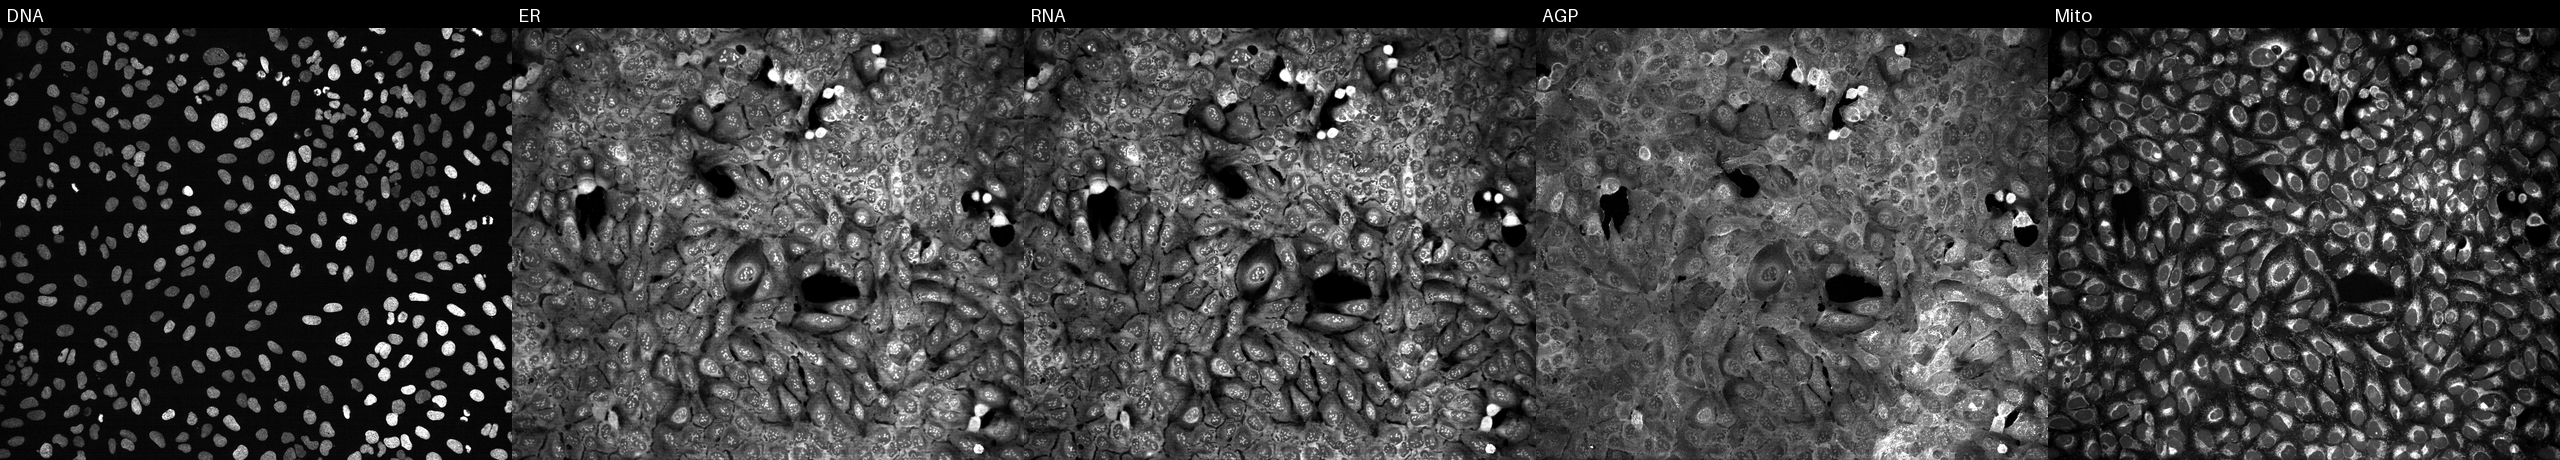
Five-channel Cell Painting image of U2OS cells CRISPR-edited to disrupt SLC36A3. From left to right: DNA (nuclei); ER (endoplasmic reticulum); RNA (nucleoli and cytoplasmic RNA); AGP (actin cytoskeleton, Golgi, and plasma membrane); Mito (mitochondria).